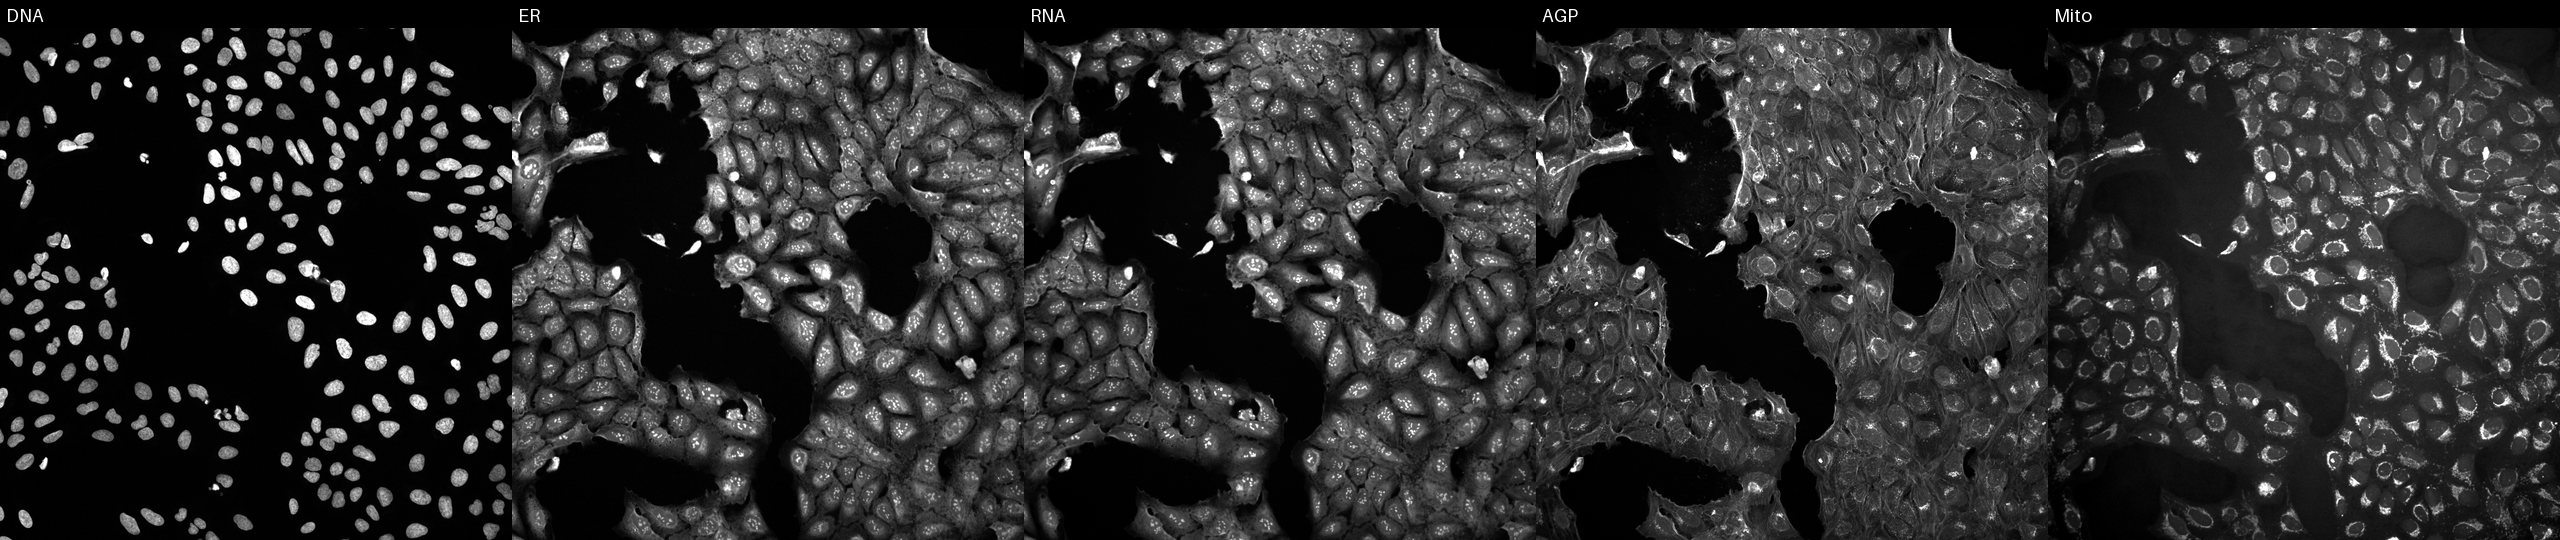
Five-channel Cell Painting image of U2OS cells treated with a small-molecule compound (InChIKey PHTZJOUOXMMZFX-UHFFFAOYSA-N). Panels show, left to right, DNA, ER, RNA, AGP, and Mito.